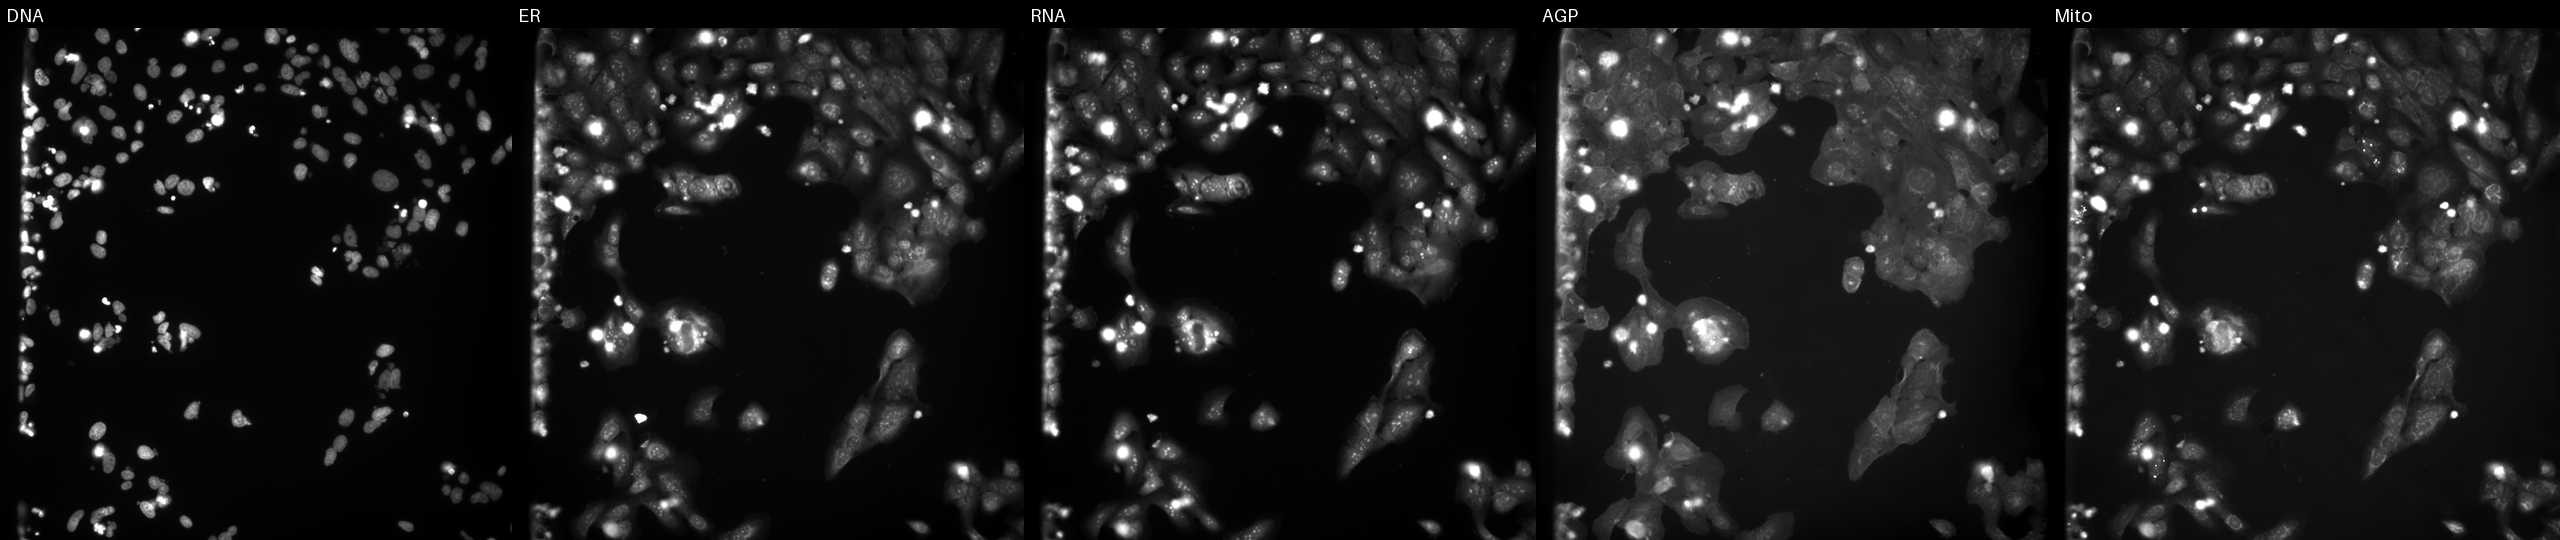
U2OS cells, Cell Painting assay, exposed to a small-molecule compound (InChIKey FBIIVRLLNKYTDS-UHFFFAOYSA-N) [SMILES: CCOc1ccc(NC(=O)COc2c(C)ccc(C)c2C)cc1] (JUMP id JCP2022_019530). Panels show, left to right, DNA, ER, RNA, AGP, and Mito. Each panel is percentile-stretched 16-bit fluorescence.